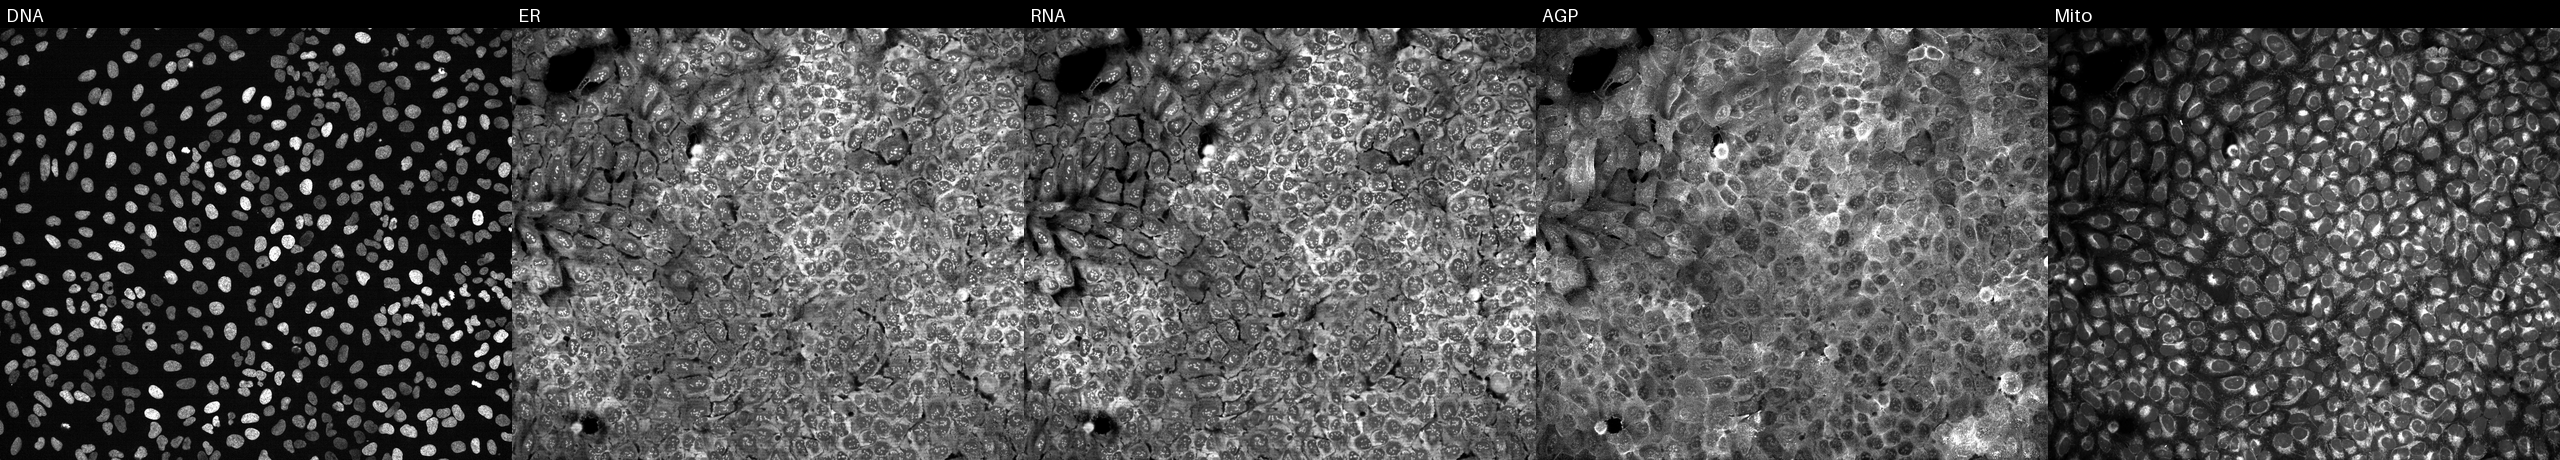
JUMP Cell Painting — CRISPR plate. U2OS cells with ALDH1L2 knocked out by CRISPR (JUMP id JCP2022_800387). From left to right: DNA, ER, RNA, AGP, and Mito. Source 13, plate CP-CC9-R2-02, well G07.